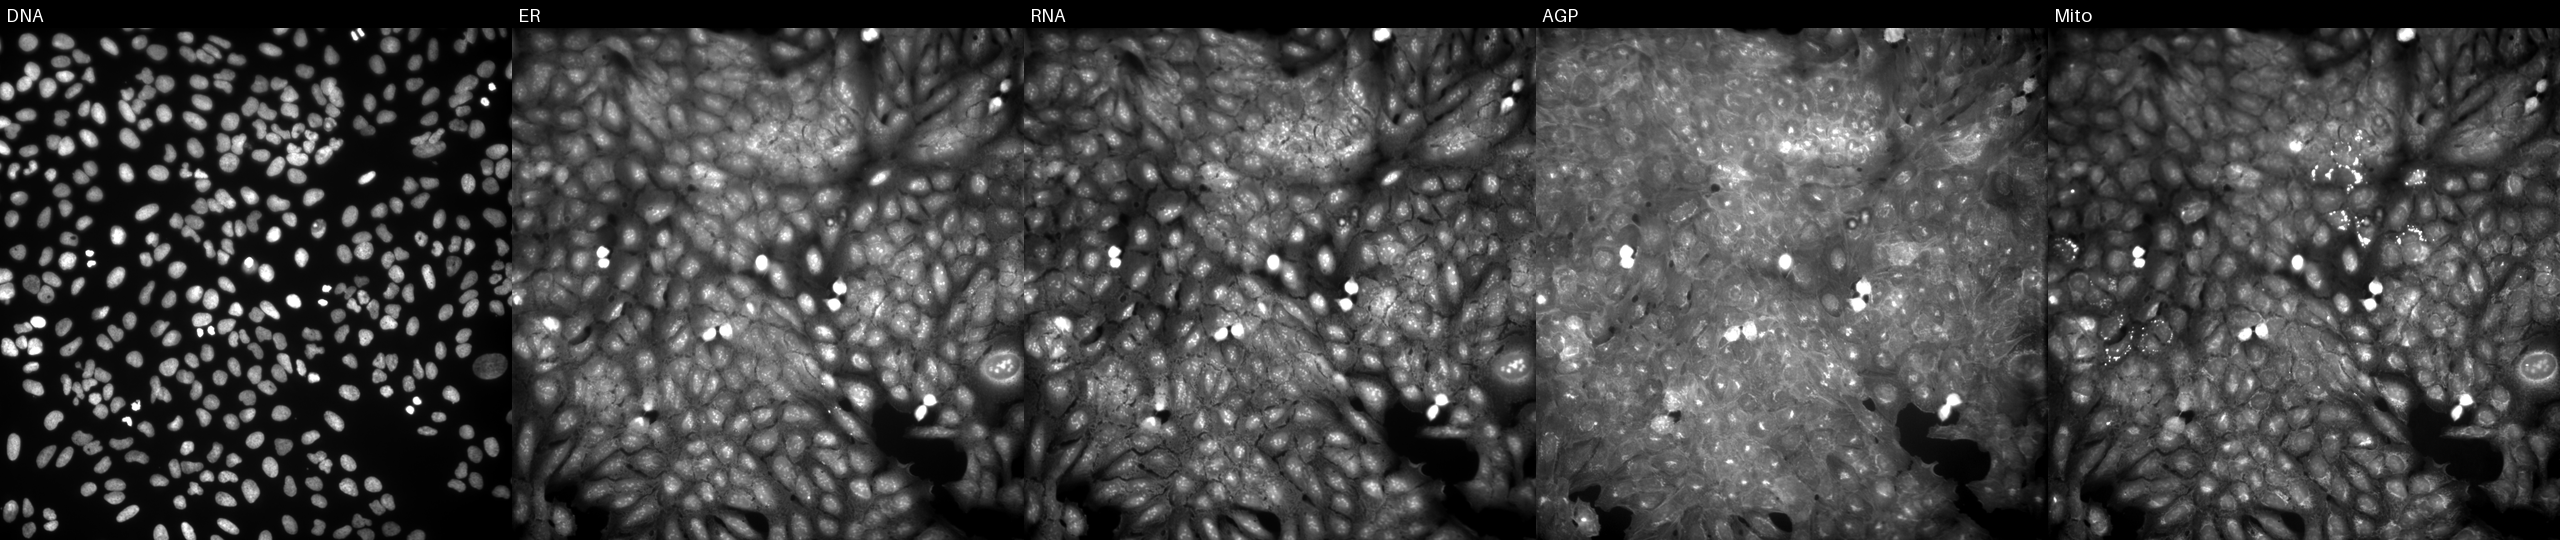
Five-channel Cell Painting image of U2OS cells treated with a small-molecule compound (InChIKey UYARWLDFMQPRIR-UHFFFAOYSA-N). Panels show, left to right, Hoechst 33342, concanavalin A, SYTO 14, phalloidin and WGA, MitoTracker. Source 9, plate GR00003381, well AA33.